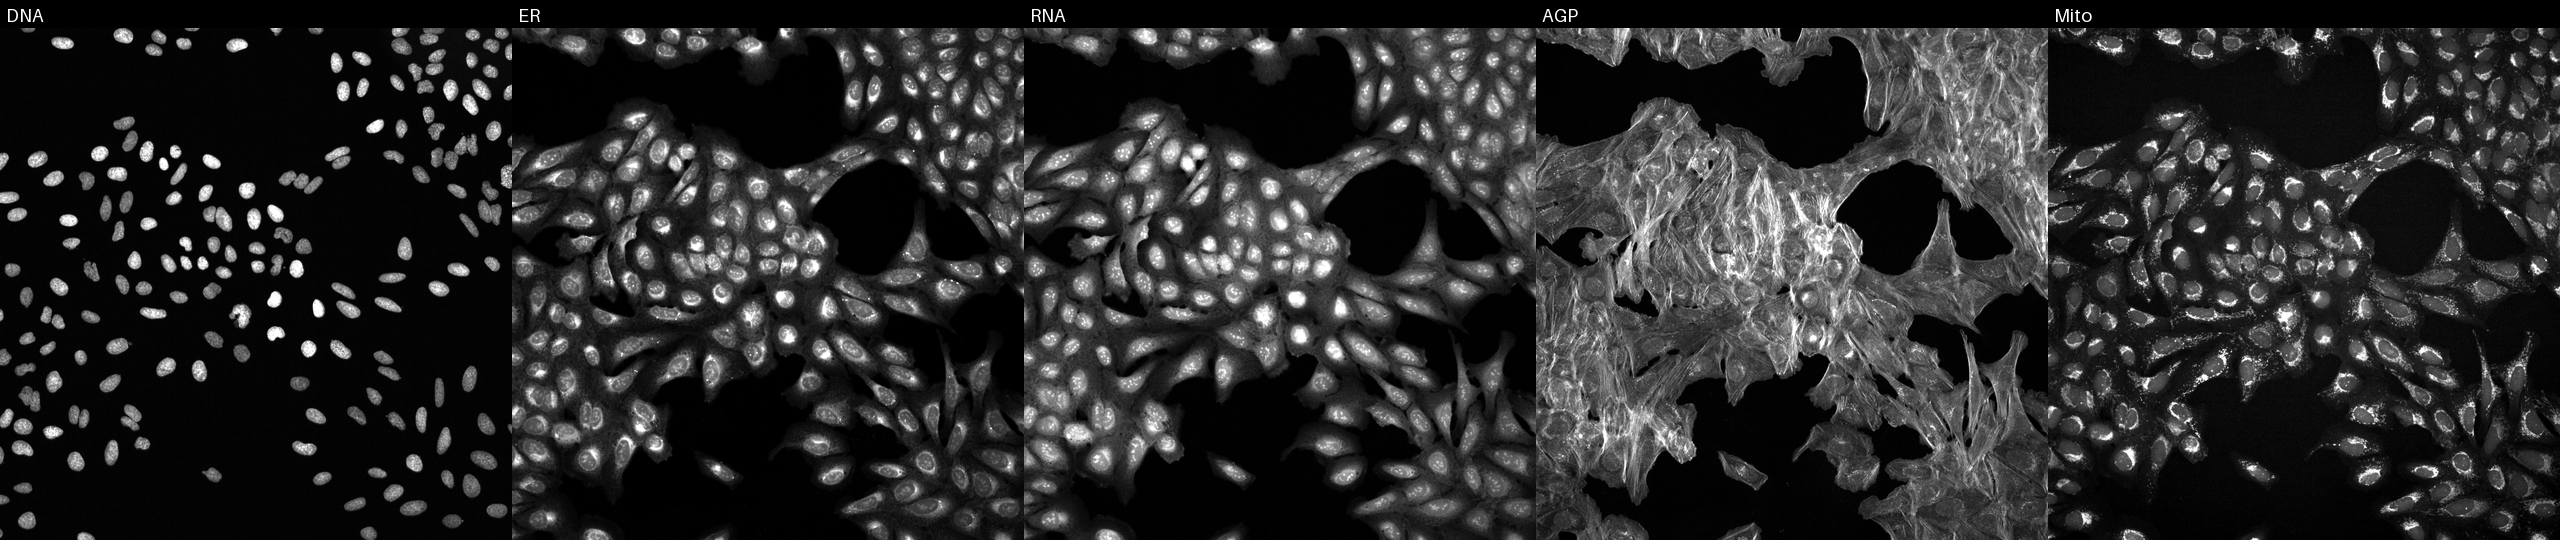
JUMP Cell Painting — TARGET2 plate. U2OS cells exposed to a small-molecule compound [SMILES: CNCCc1c[nH]cn1] (JUMP id JCP2022_068660). Channels (left→right): DNA (nuclei); ER (endoplasmic reticulum); RNA (nucleoli and cytoplasmic RNA); AGP (actin cytoskeleton, Golgi, and plasma membrane); Mito (mitochondria).